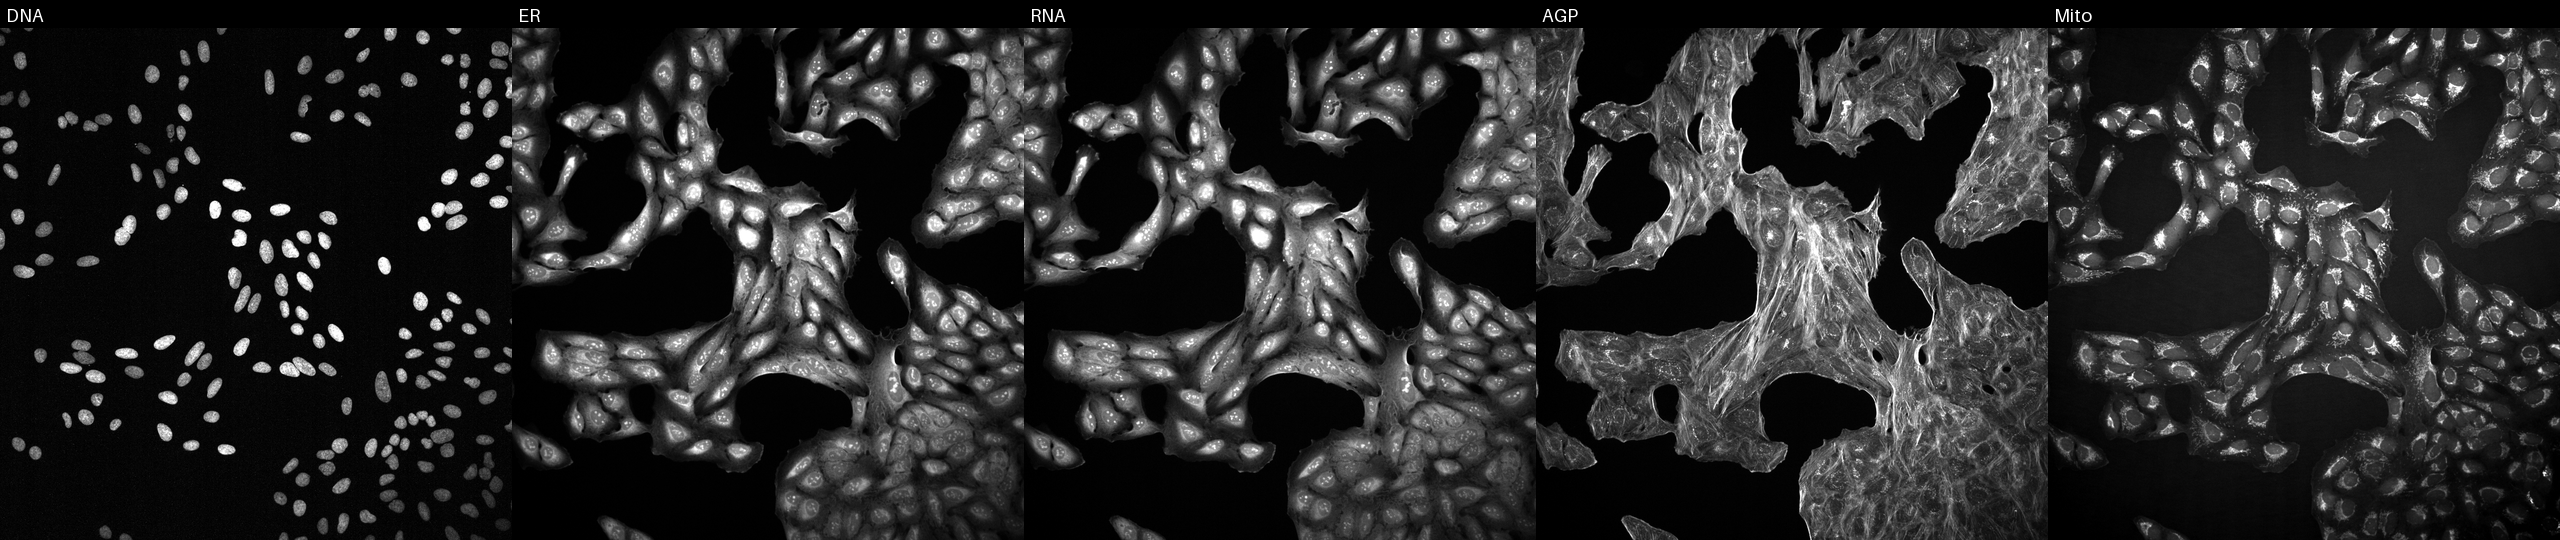
This image strip shows the five Cell Painting channels for a single field of U2OS cells perturbed with a small-molecule compound (InChIKey KJWGEXJCWCYEMI-UHFFFAOYSA-N) (JUMP id JCP2022_045105). The five panels, left to right, show DNA (nuclei); ER (endoplasmic reticulum); RNA (nucleoli and cytoplasmic RNA); AGP (actin cytoskeleton, Golgi, and plasma membrane); Mito (mitochondria).